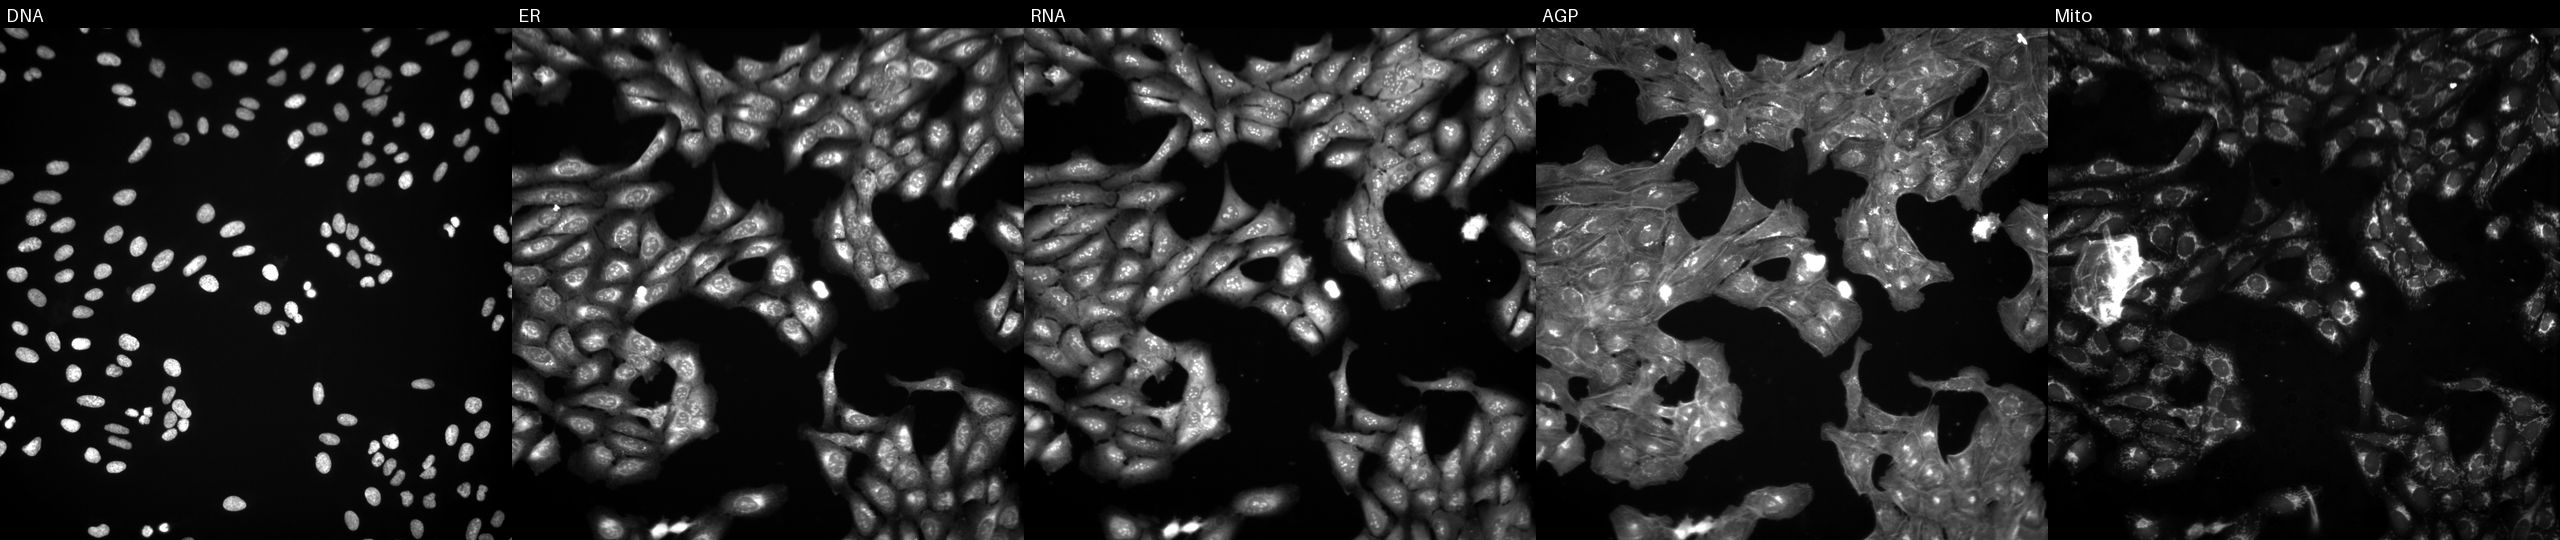
JUMP Cell Painting — COMPOUND plate. U2OS cells exposed to a small-molecule compound (InChIKey IBRCECHRODCLCC-UHFFFAOYSA-N) (JUMP id JCP2022_034050). From left to right: DNA (nuclei); ER (endoplasmic reticulum); RNA (nucleoli and cytoplasmic RNA); AGP (actin cytoskeleton, Golgi, and plasma membrane); Mito (mitochondria). Source 3, plate BR5867a3, well A18.